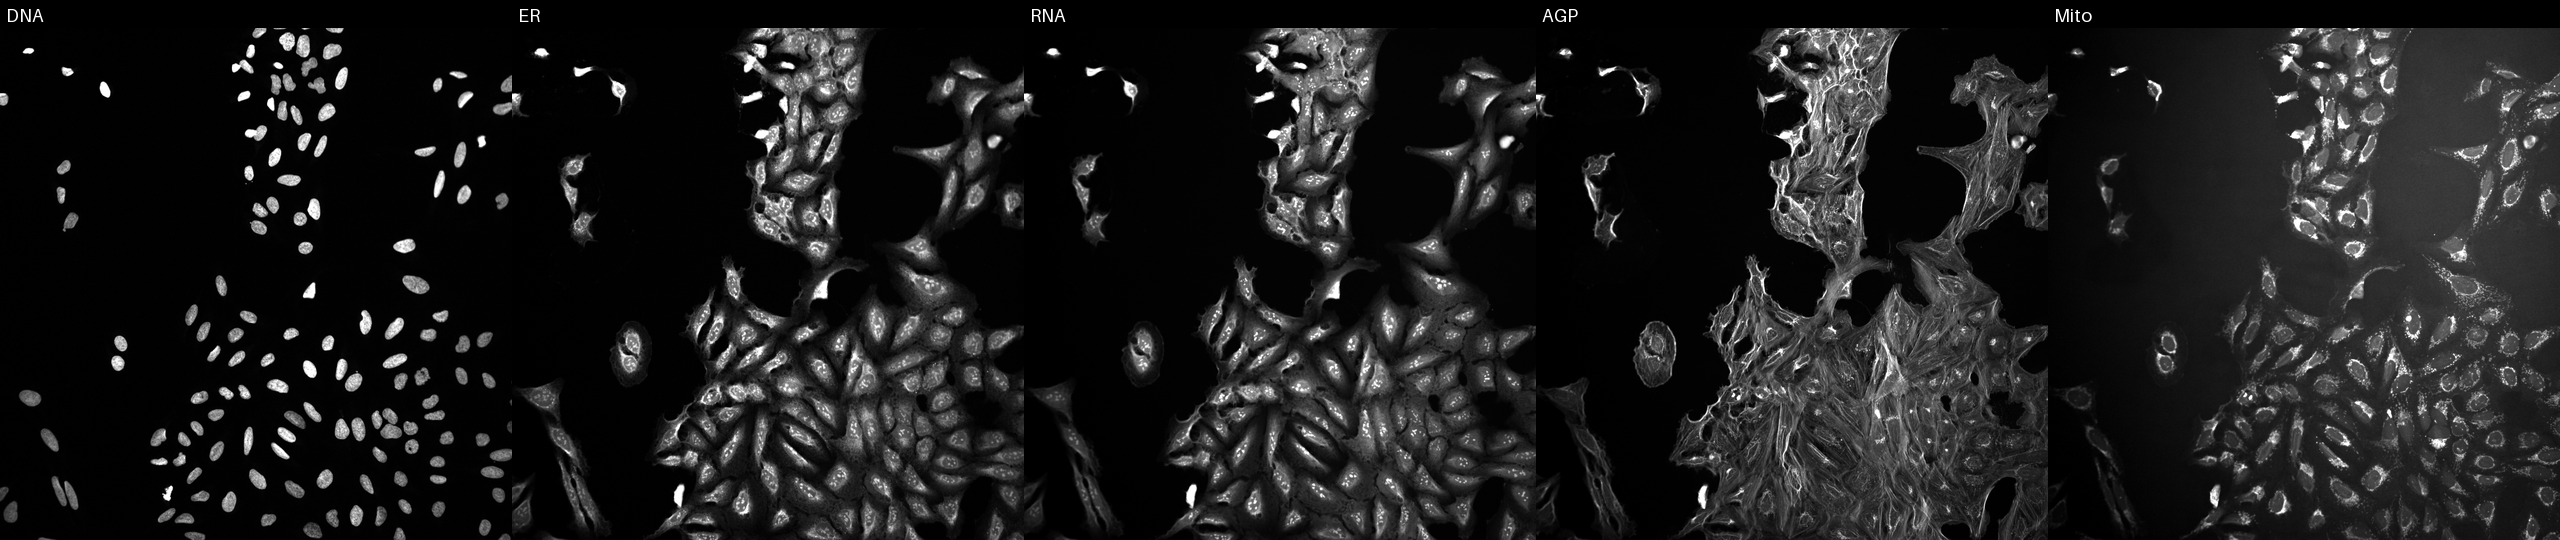
High-content fluorescence microscopy (Cell Painting). Cell line: U2OS. Perturbation: treated with a small-molecule compound (InChIKey KXDROGADUISDGY-UHFFFAOYSA-N). Panels show, left to right, Hoechst 33342, concanavalin A, SYTO 14, phalloidin and WGA, MitoTracker.